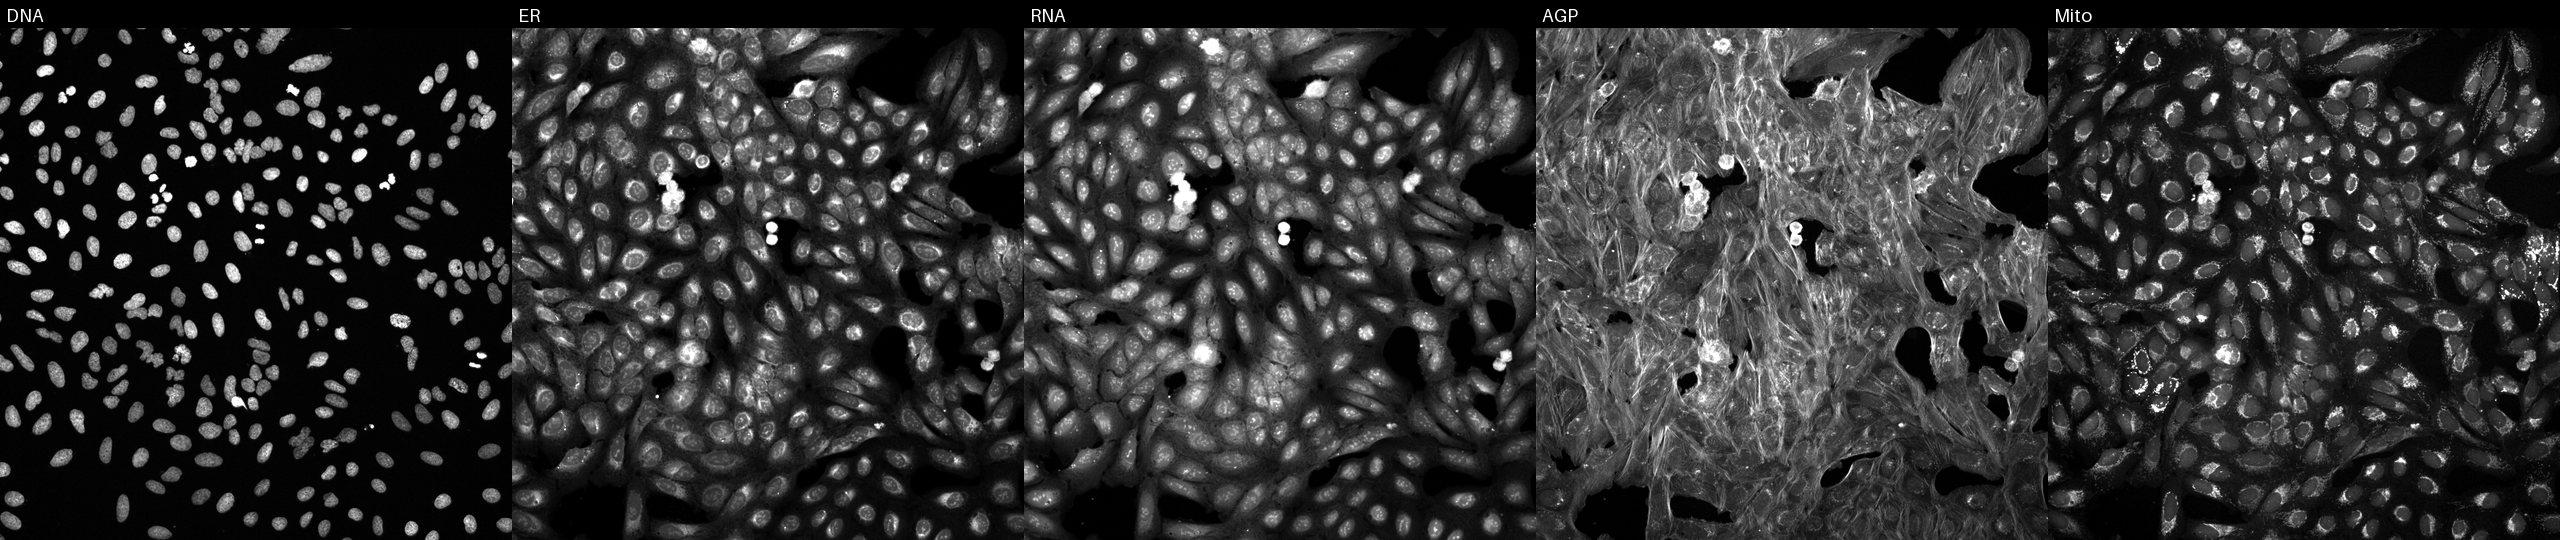
U2OS cells, Cell Painting assay, treated with a small-molecule compound. From left to right: DNA (nuclei); ER (endoplasmic reticulum); RNA (nucleoli and cytoplasmic RNA); AGP (actin cytoskeleton, Golgi, and plasma membrane); Mito (mitochondria). Each panel is percentile-stretched 16-bit fluorescence. Source 6, plate 110000293083, well J14.